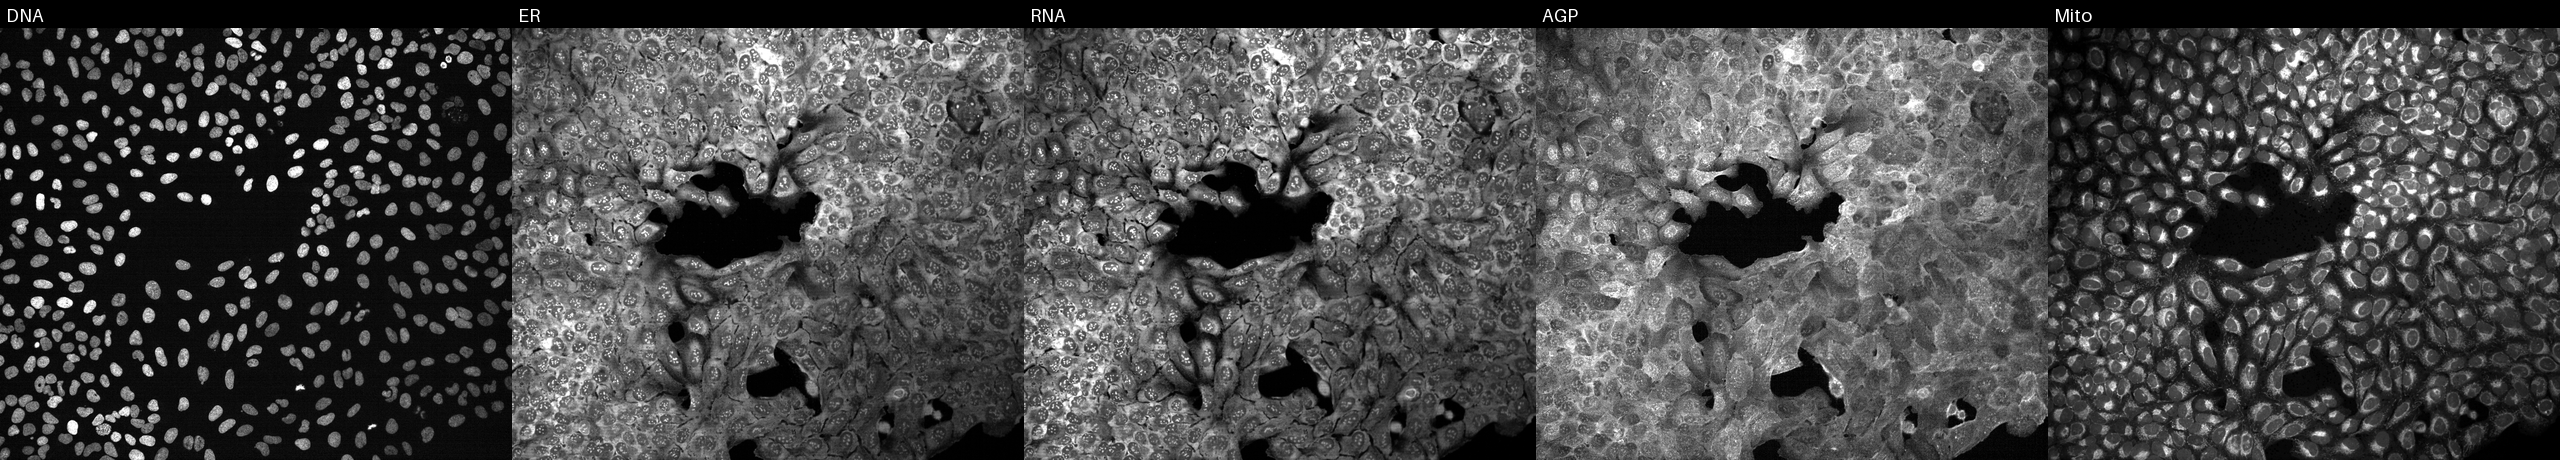
Five-channel Cell Painting image of U2OS cells following CRISPR knockout of ARL4A. The five panels, left to right, show Hoechst 33342, concanavalin A, SYTO 14, phalloidin and WGA, MitoTracker.